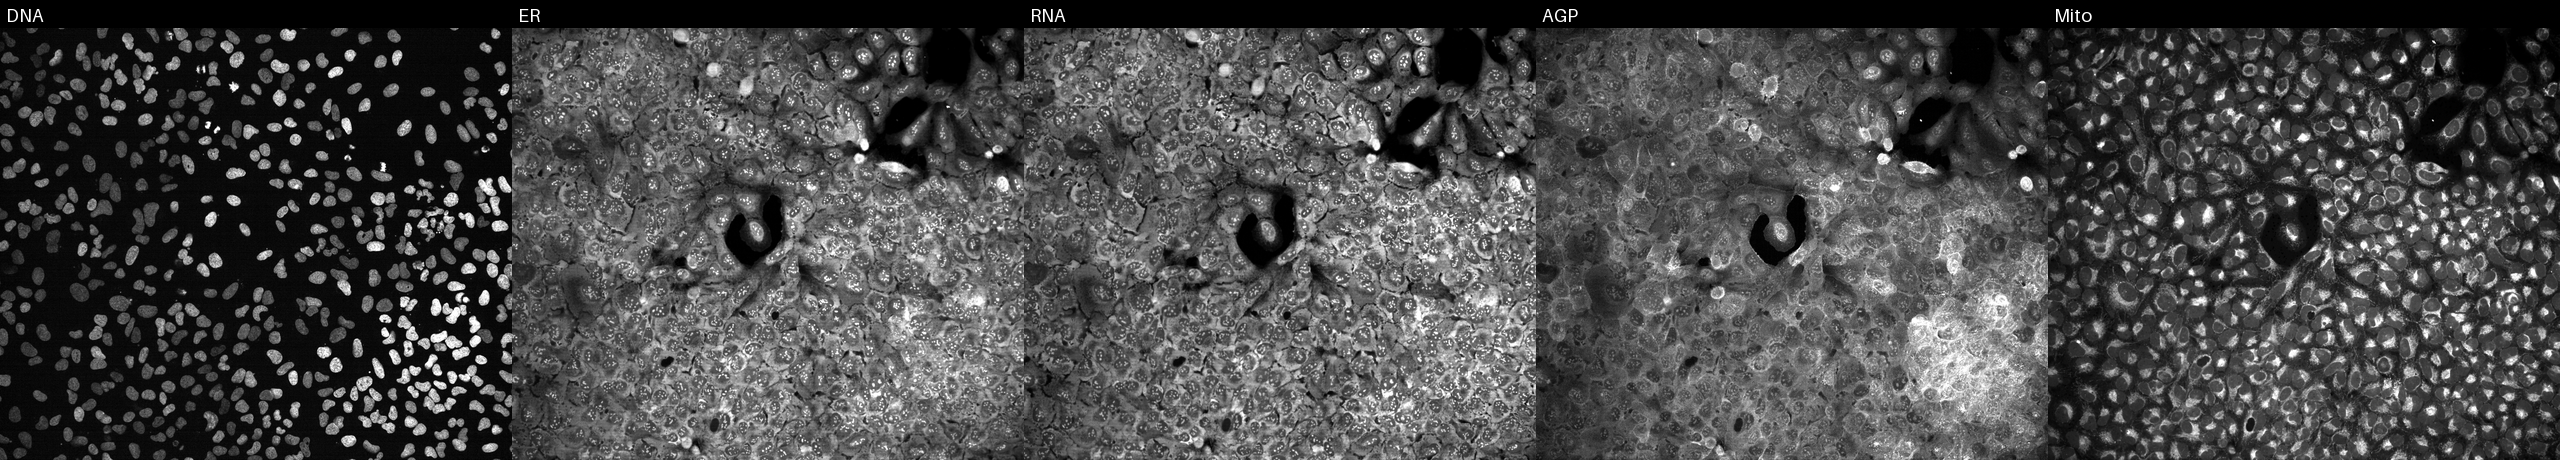
The five panels, left to right, show DNA (nuclei); ER (endoplasmic reticulum); RNA (nucleoli and cytoplasmic RNA); AGP (actin cytoskeleton, Golgi, and plasma membrane); Mito (mitochondria). U2OS osteosarcoma cells with HMGCLL1 knocked out by CRISPR (JUMP id JCP2022_803147). Cell Painting assay, JUMP-CP dataset.